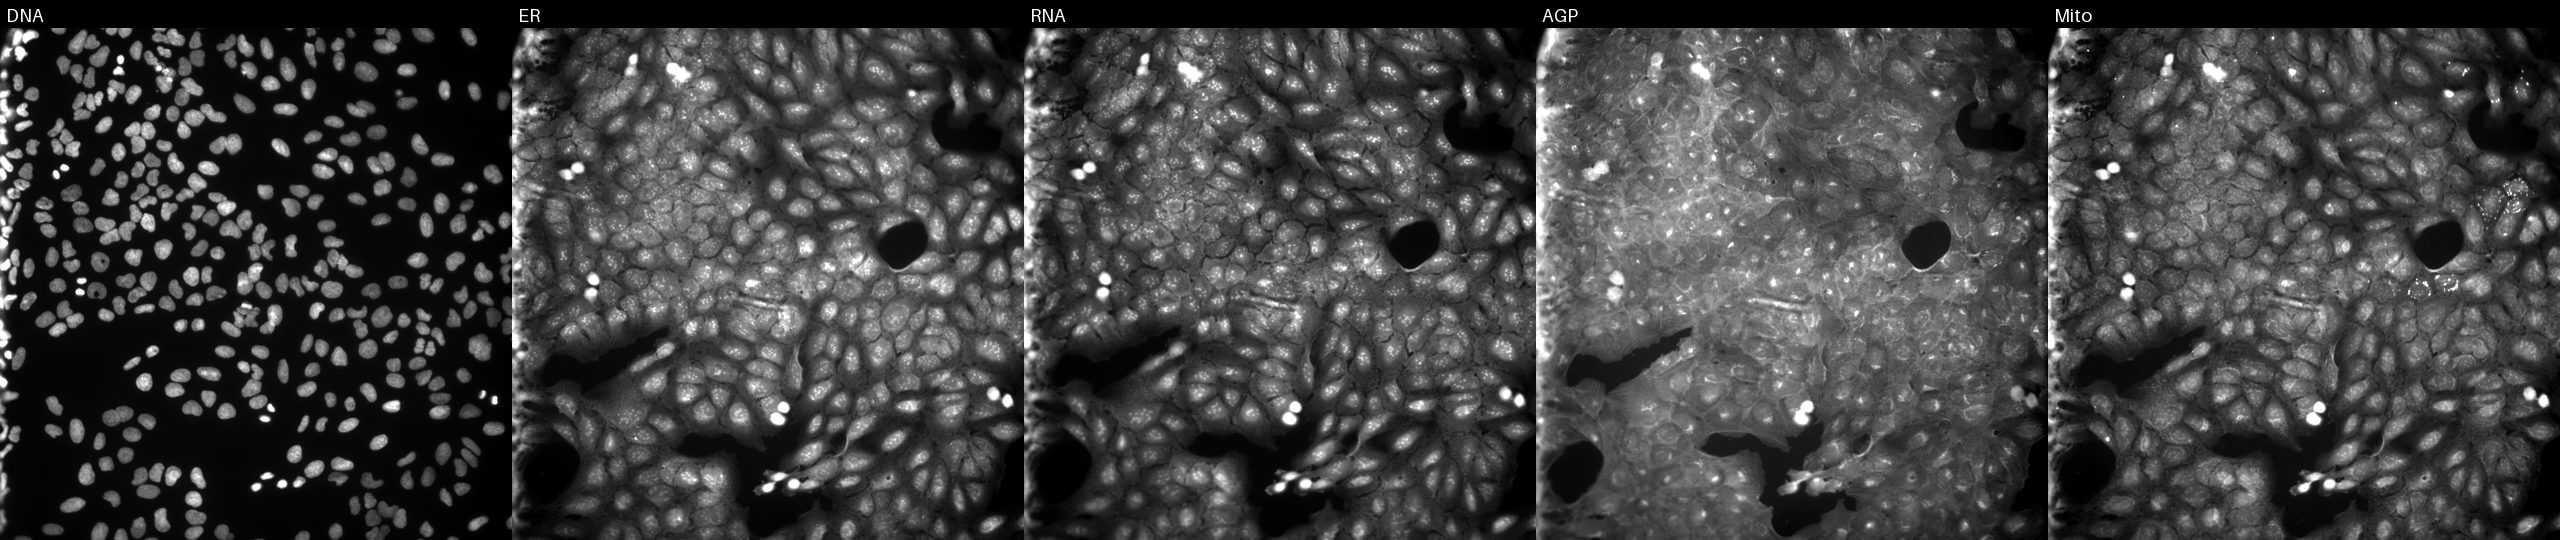
JUMP Cell Painting — COMPOUND plate. U2OS cells perturbed with a small-molecule compound (InChIKey DKXOCIGOSILVPD-UHFFFAOYSA-N) (JUMP id JCP2022_016608). The five panels, left to right, show DNA (nuclei); ER (endoplasmic reticulum); RNA (nucleoli and cytoplasmic RNA); AGP (actin cytoskeleton, Golgi, and plasma membrane); Mito (mitochondria).